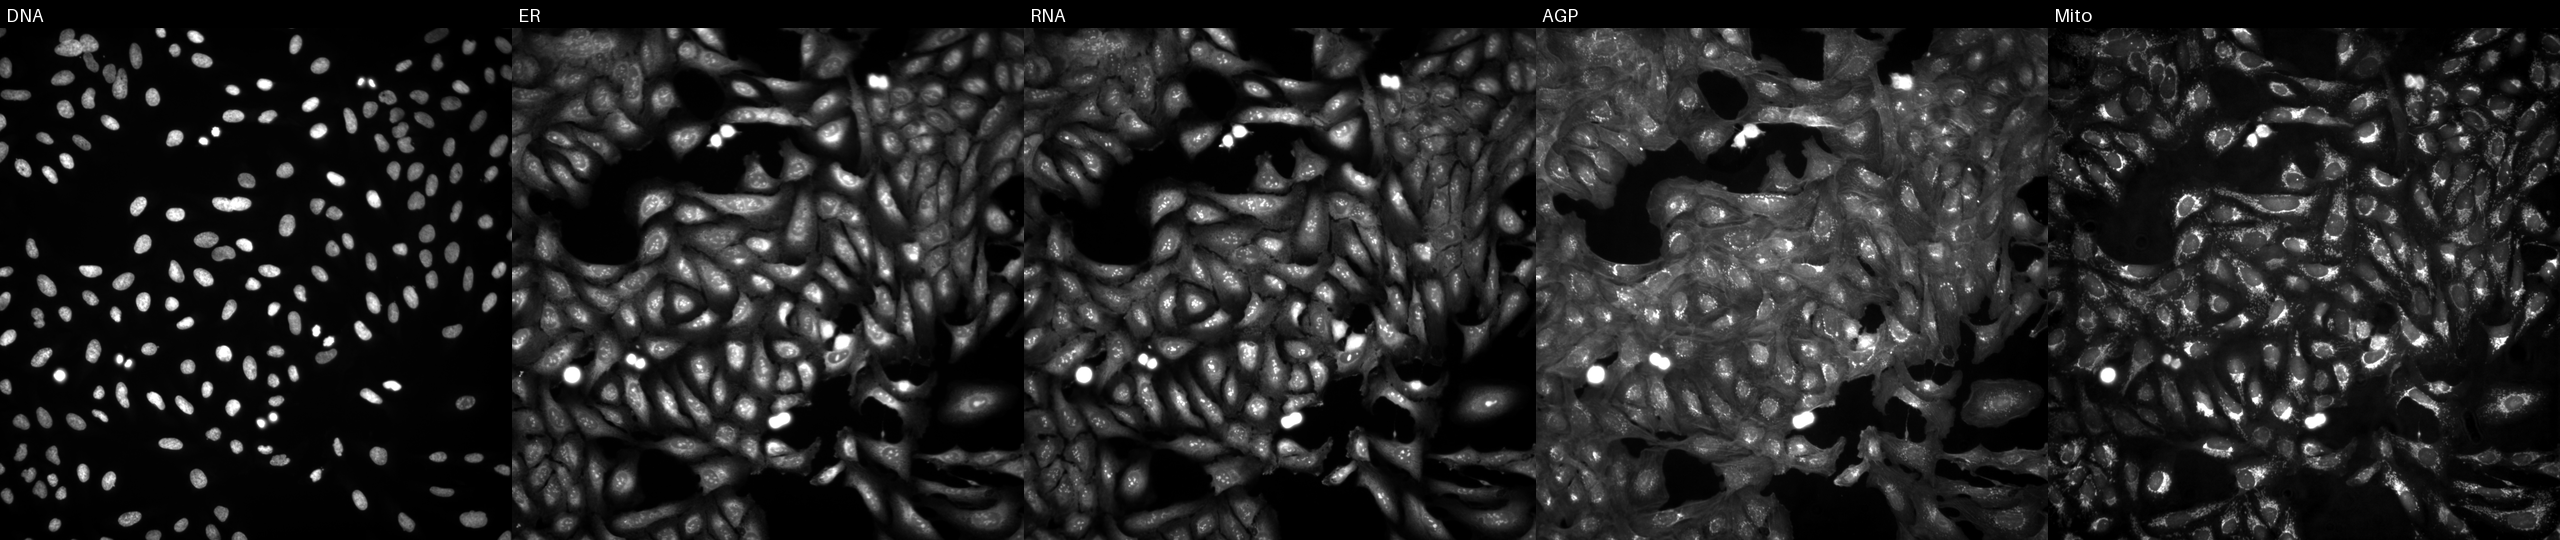
This image strip shows the five Cell Painting channels for a single field of U2OS cells untreated (empty-well control) (JUMP id JCP2022_999999). Channels (left→right): DNA, ER, RNA, AGP, and Mito. Source 4, plate BR00124793, well I15.